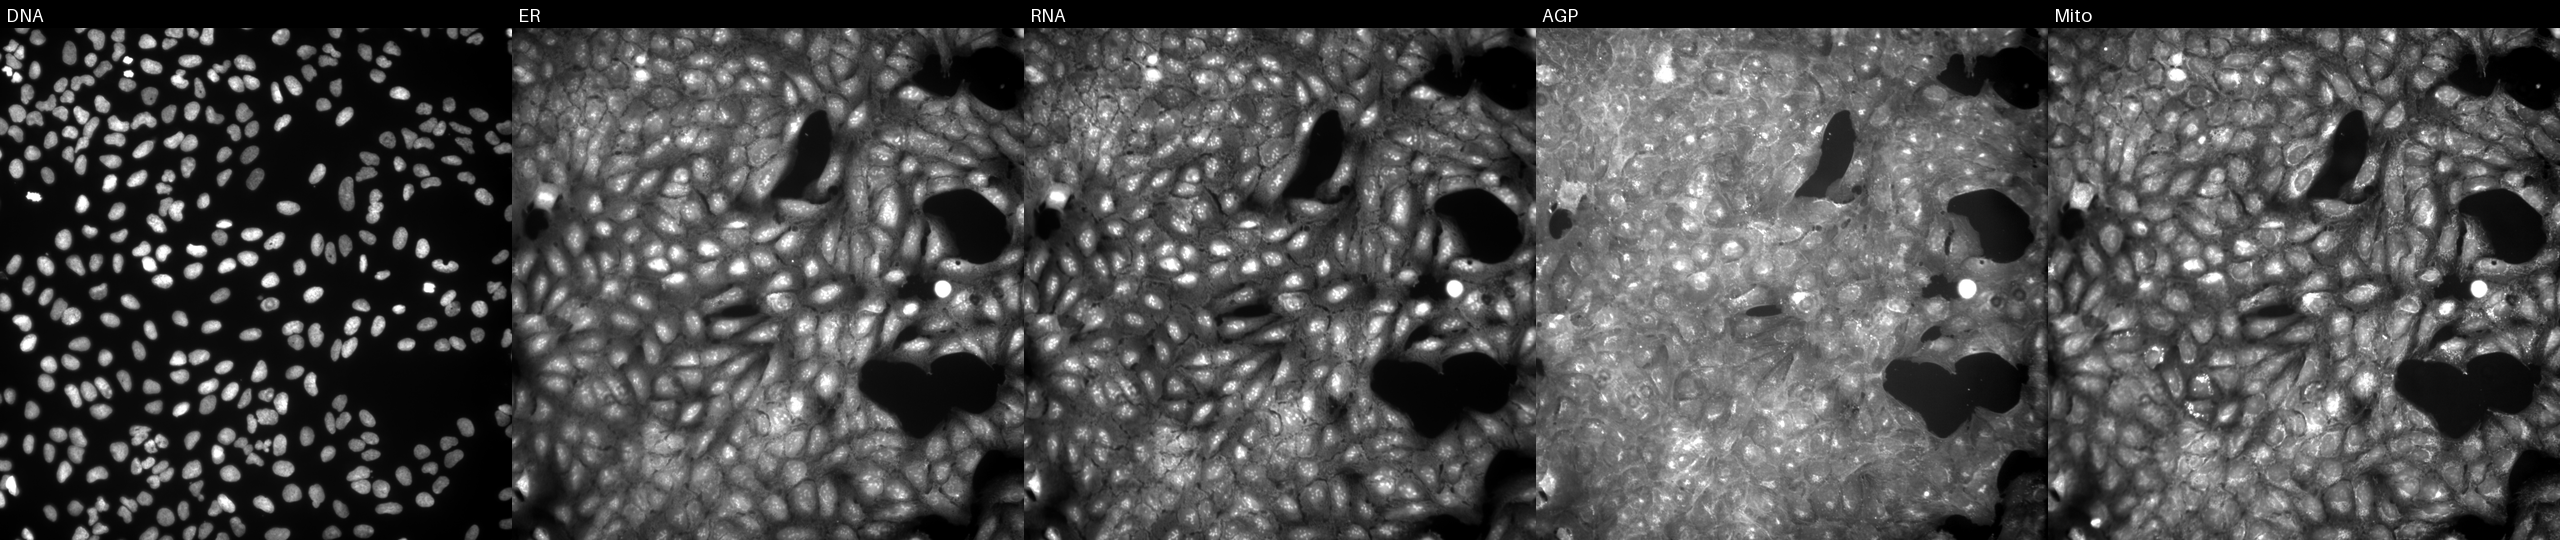
Panels show, left to right, DNA (nuclei); ER (endoplasmic reticulum); RNA (nucleoli and cytoplasmic RNA); AGP (actin cytoskeleton, Golgi, and plasma membrane); Mito (mitochondria). U2OS osteosarcoma cells exposed to a small-molecule compound (InChIKey DIGCAFSNCARNNV-UHFFFAOYSA-N). Cell Painting assay, JUMP-CP dataset. Source 9, plate GR00003382, well G41.